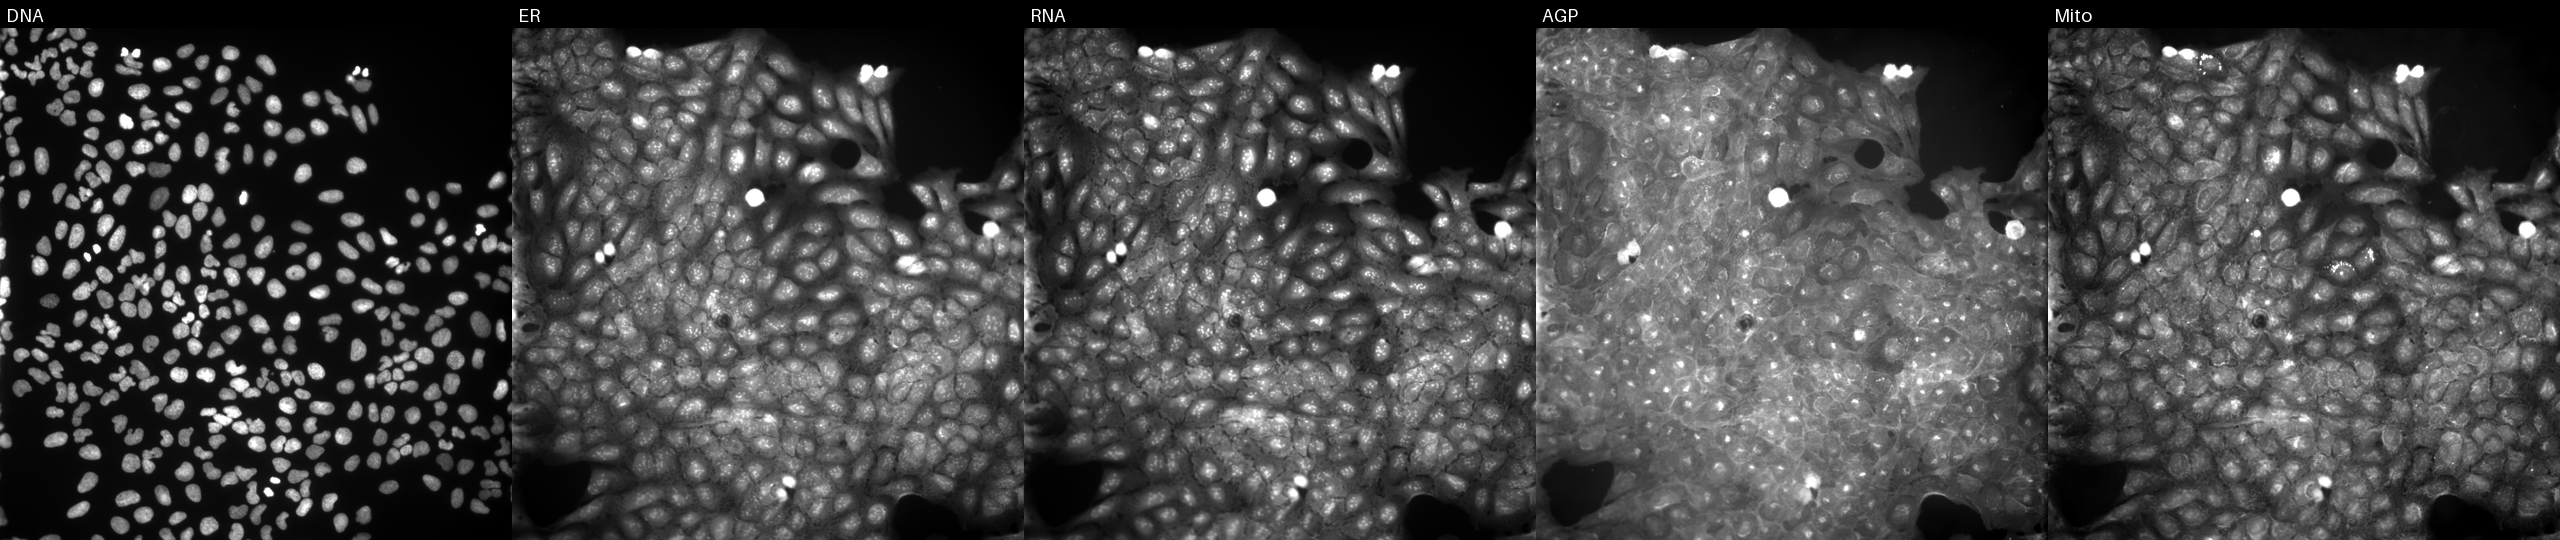
JUMP Cell Painting — COMPOUND plate. U2OS cells exposed to a small-molecule compound. The five panels, left to right, show DNA, ER, RNA, AGP, and Mito.